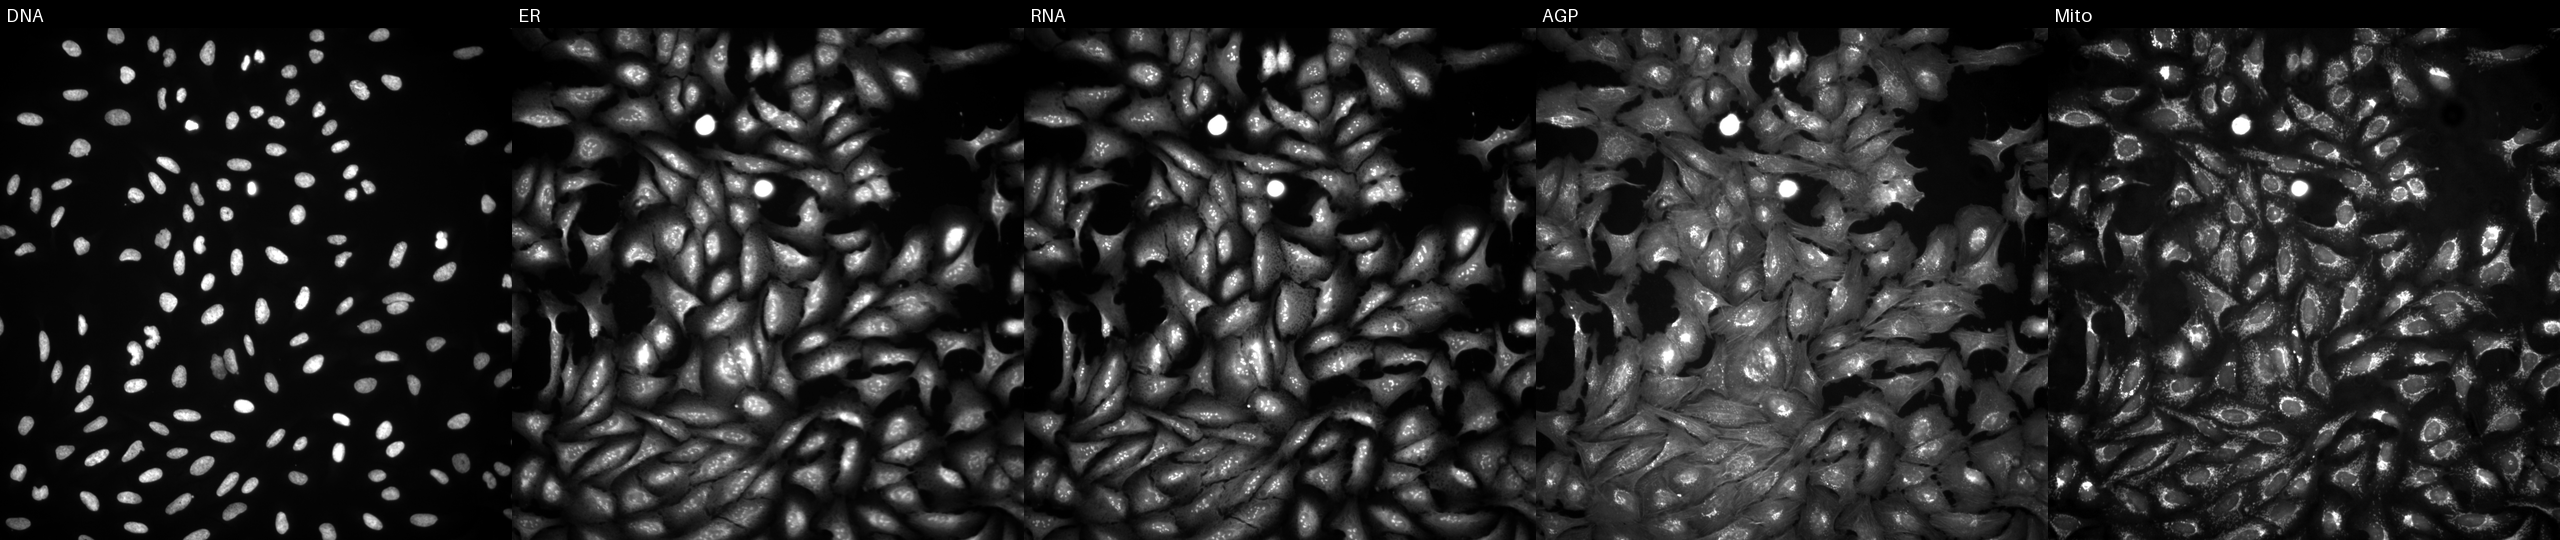
JUMP Cell Painting — ORF plate. U2OS cells expressing eGFP (ORF positive control). The five panels, left to right, show DNA, ER, RNA, AGP, and Mito.